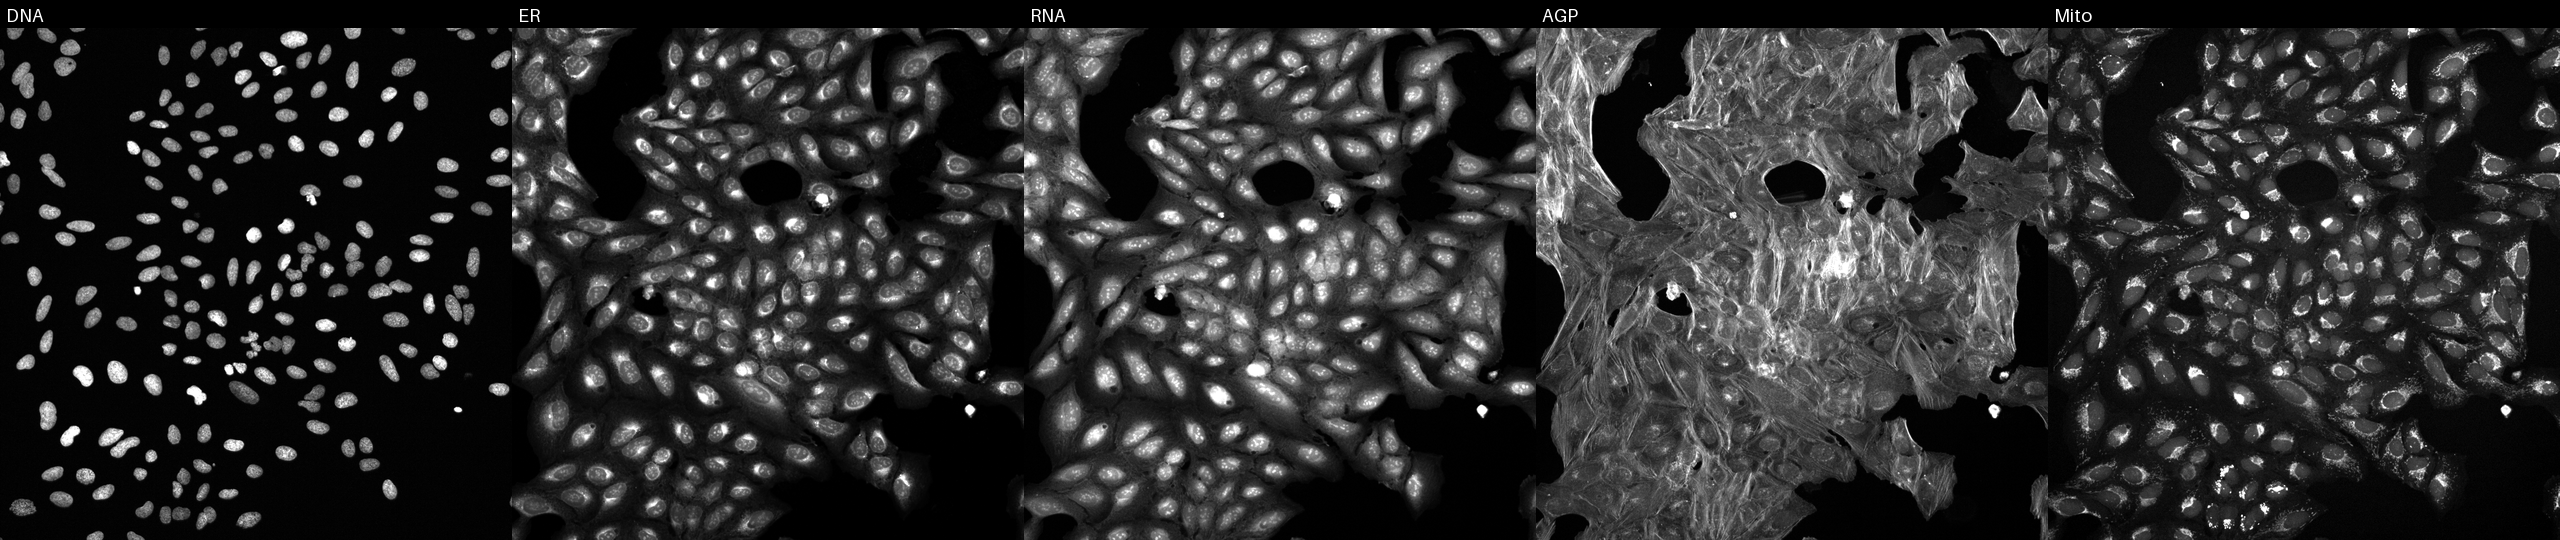
Five-channel Cell Painting image of U2OS cells treated with a small-molecule compound (InChIKey PYEFPDQFAZNXLI-UHFFFAOYSA-N) [SMILES: Cc1ccc(NC(=O)c2cccc(N(C)C)c2)cc1NC(=O)c1ccc(O)cc1]. Panels show, left to right, DNA, ER, RNA, AGP, and Mito. Source 6, plate 110000293081, well J11.